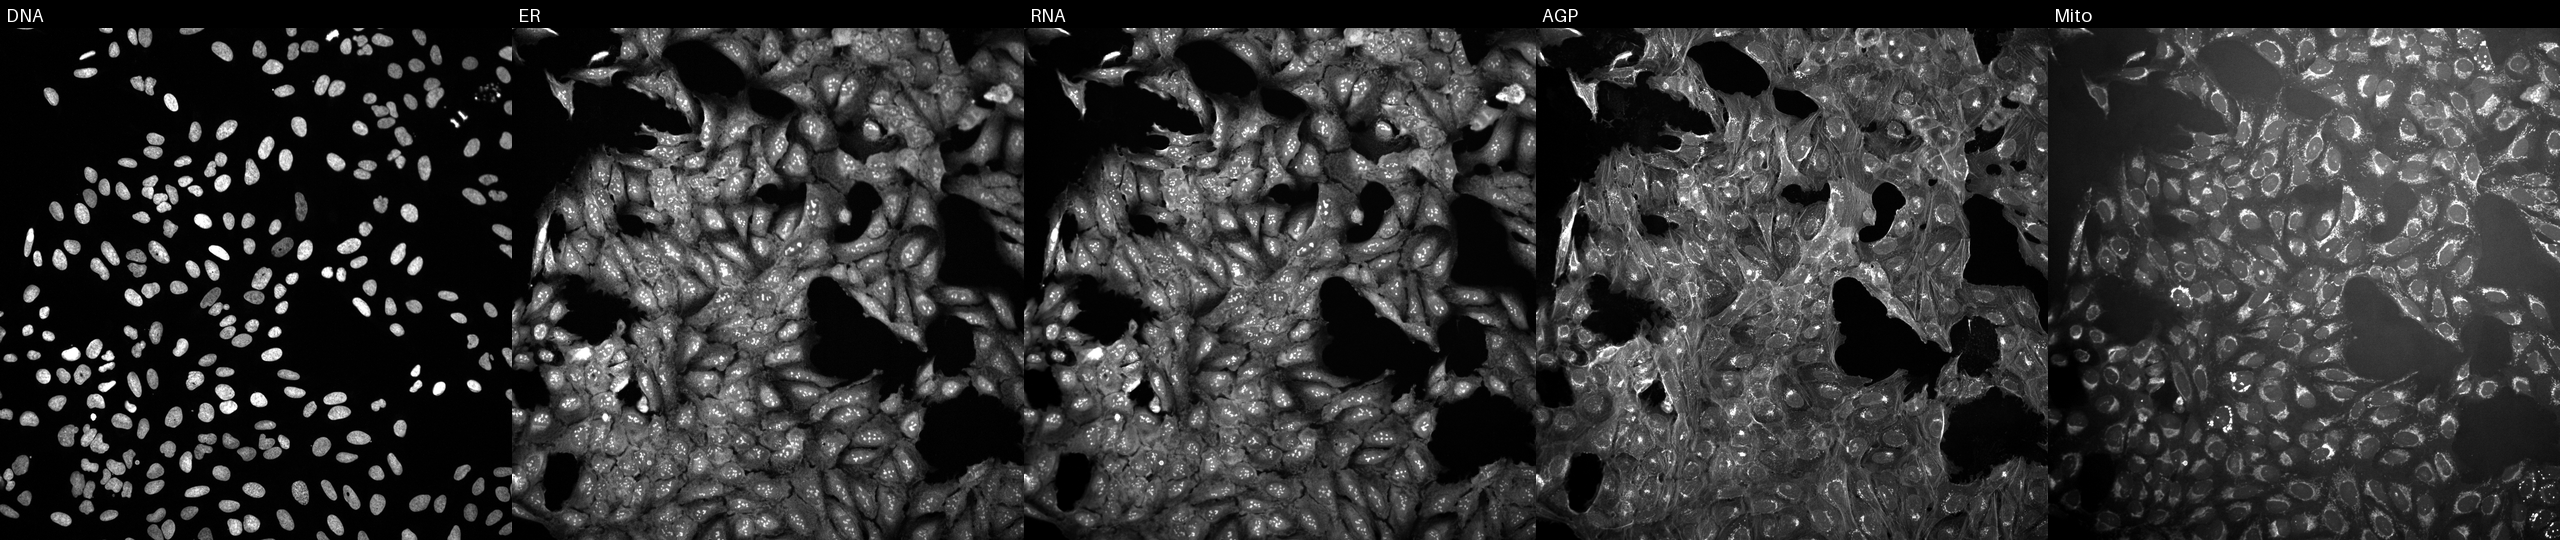
This image strip shows the five Cell Painting channels for a single field of U2OS cells exposed to the positive-control compound quinidine (JUMP id JCP2022_050797). From left to right: DNA (nuclei); ER (endoplasmic reticulum); RNA (nucleoli and cytoplasmic RNA); AGP (actin cytoskeleton, Golgi, and plasma membrane); Mito (mitochondria).